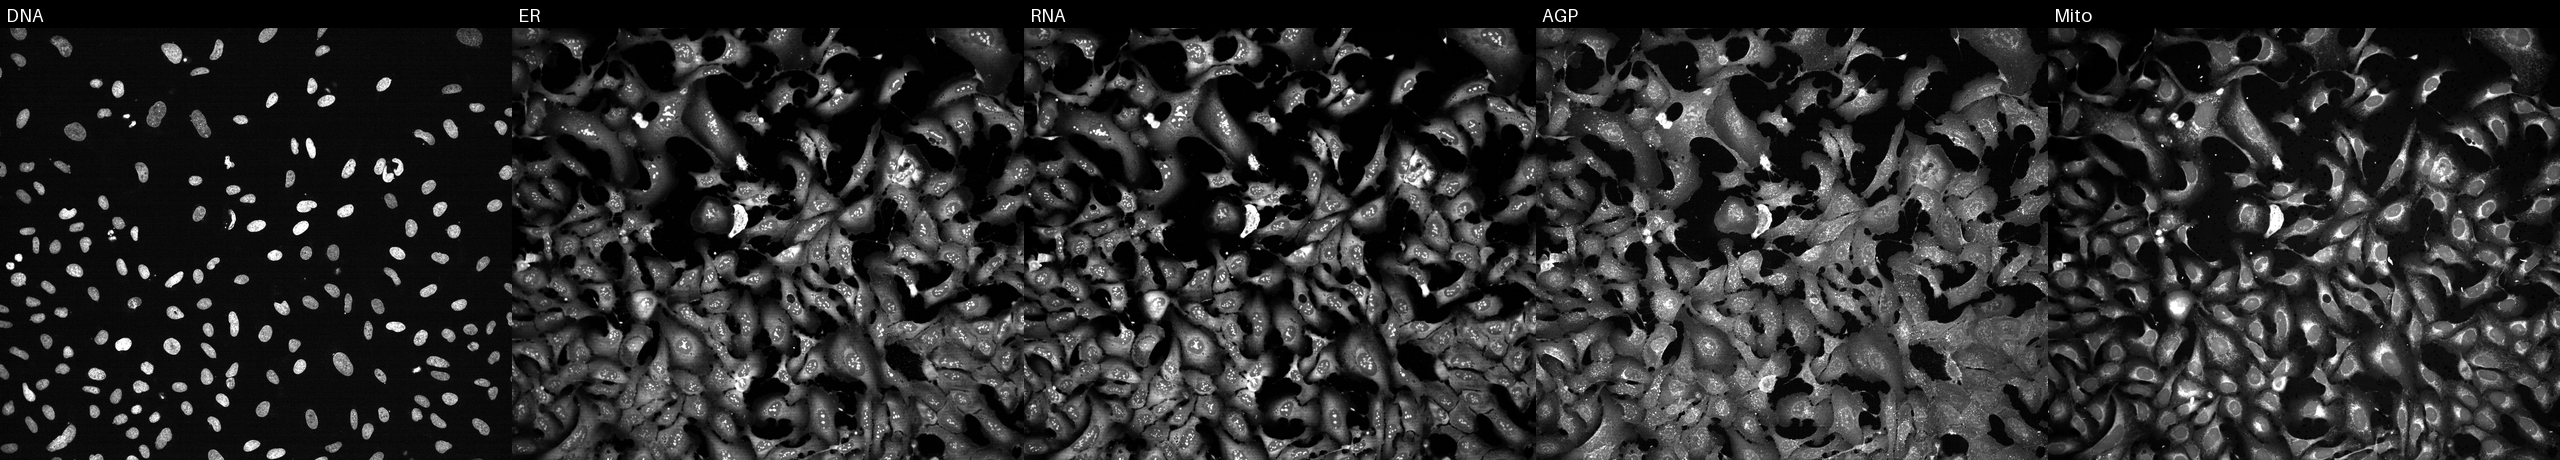
This image strip shows the five Cell Painting channels for a single field of U2OS cells following CRISPR knockout of ALDOA (JUMP id JCP2022_800399). From left to right: DNA, ER, RNA, AGP, and Mito.